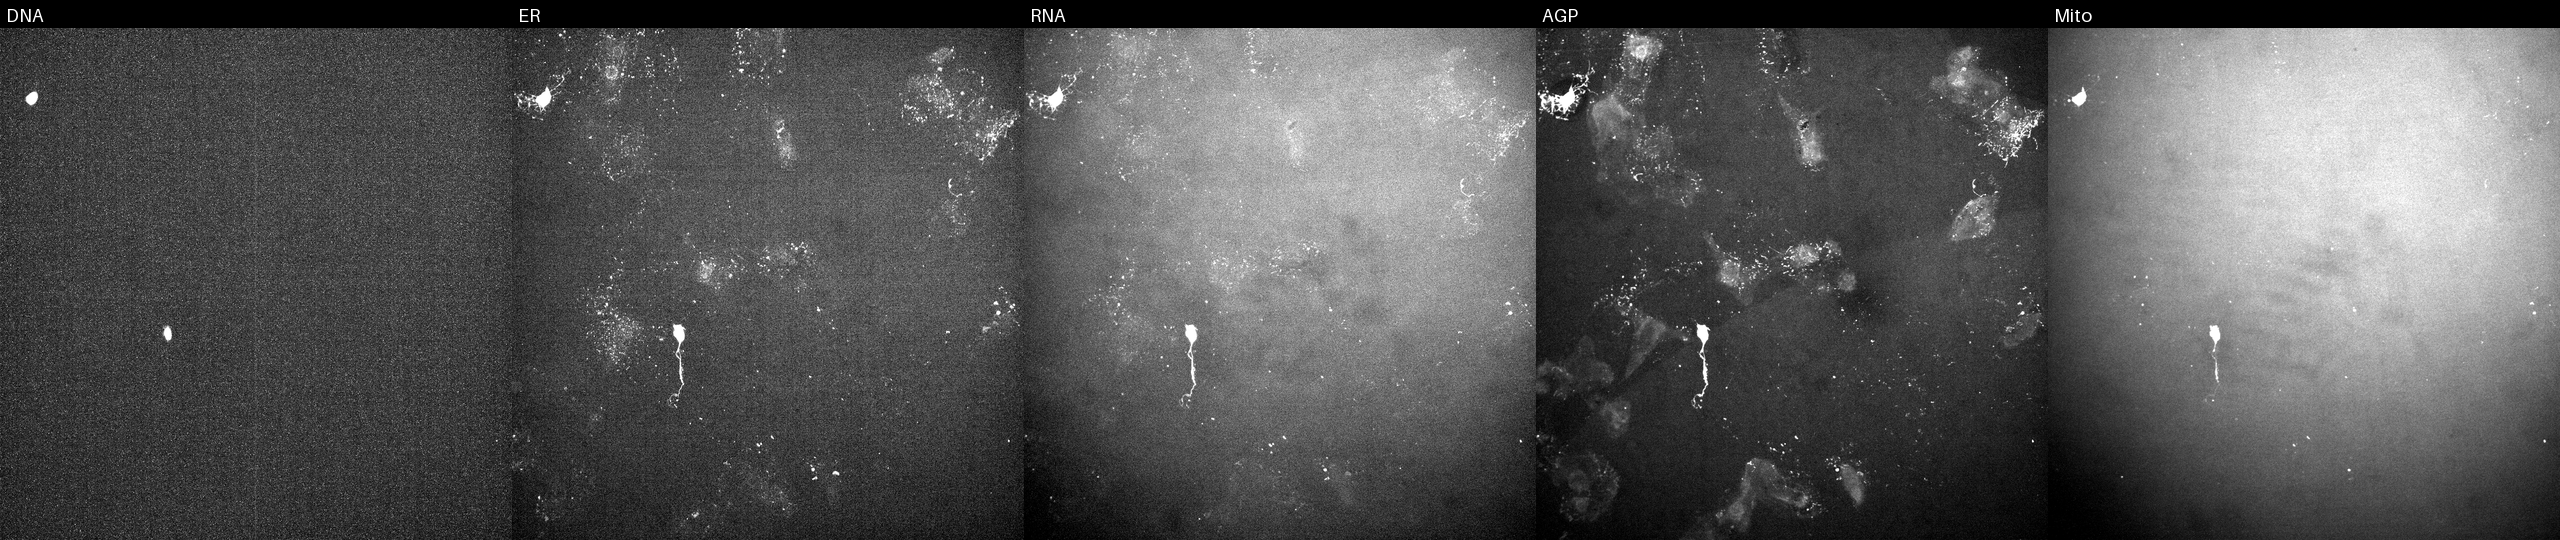
Five-channel Cell Painting image of U2OS cells exposed to a small-molecule compound (InChIKey IAYGCINLNONXHY-UHFFFAOYSA-N) [SMILES: NC(=O)Nc1cc(-c2cccc(F)c2)sc1C(=O)NC1CCCNC1]. Panels show, left to right, DNA (nuclei); ER (endoplasmic reticulum); RNA (nucleoli and cytoplasmic RNA); AGP (actin cytoskeleton, Golgi, and plasma membrane); Mito (mitochondria).